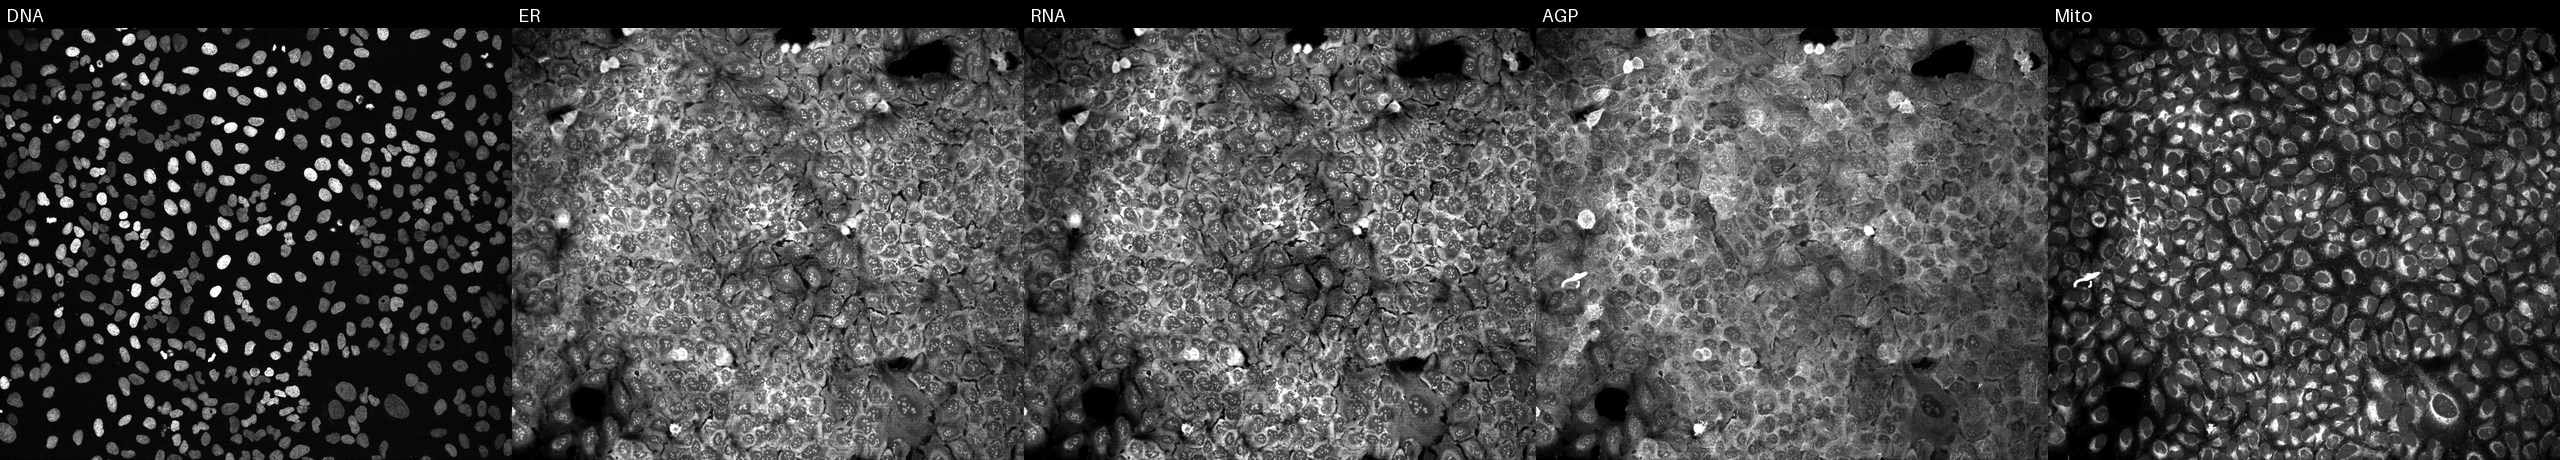
U2OS cells, Cell Painting assay, CRISPR-edited to disrupt VCL. Channels (left→right): Hoechst 33342, concanavalin A, SYTO 14, phalloidin and WGA, MitoTracker. Each panel is percentile-stretched 16-bit fluorescence.